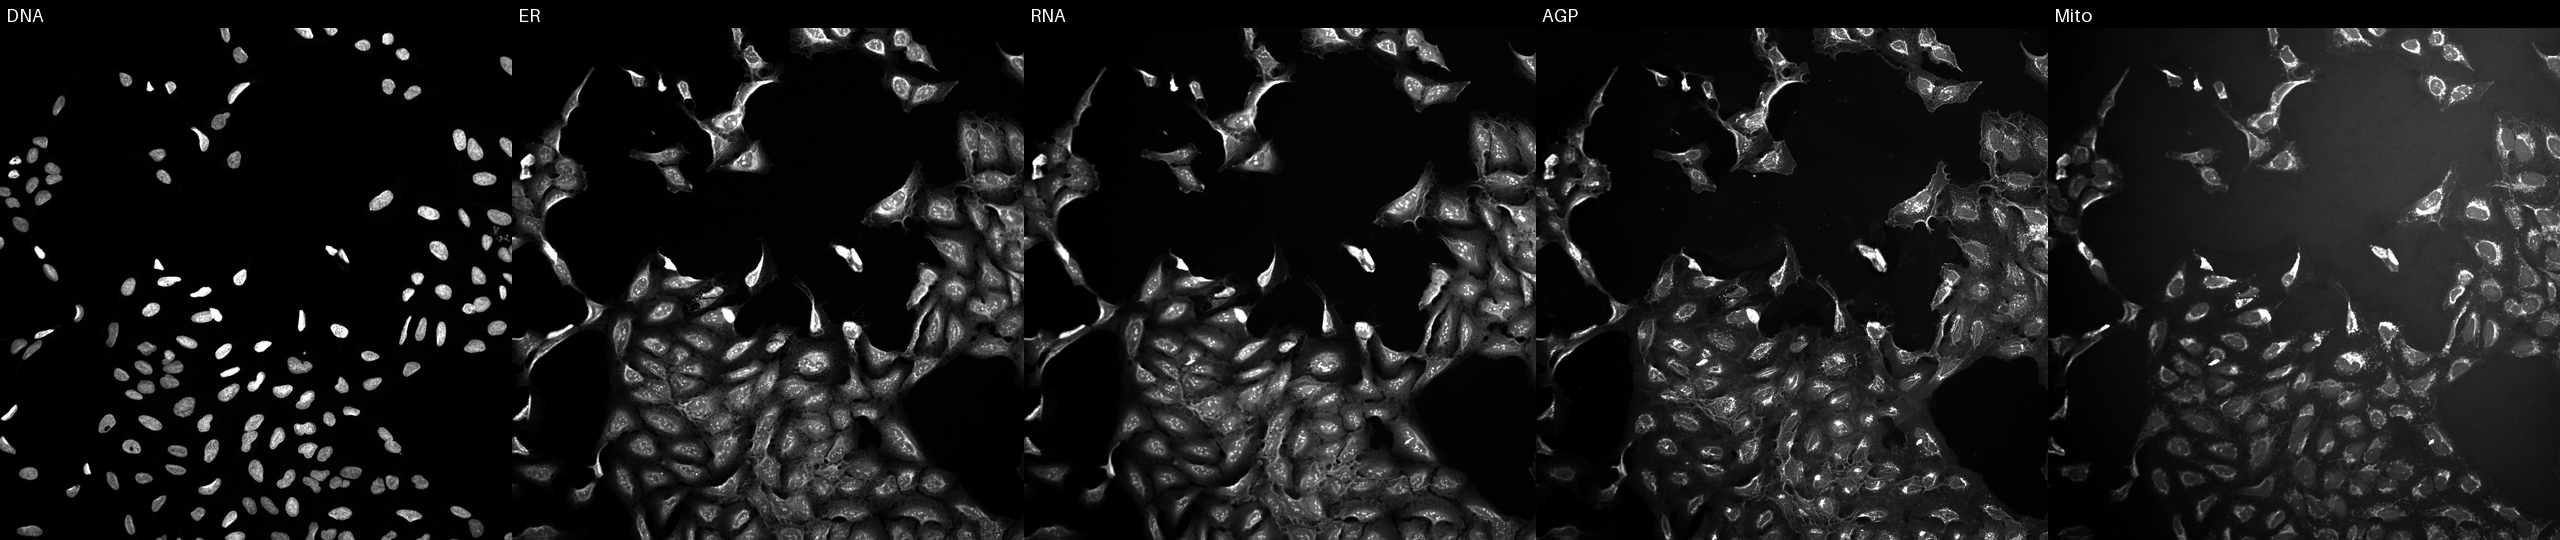
JUMP Cell Painting — TARGET2 plate. U2OS cells treated with a small-molecule compound (InChIKey QESQGTFWEQMCMH-UHFFFAOYSA-N) [SMILES: O=C(CSc1nc2c(c(=O)n1-c1ccccc1)SCC2)N=c1ccc(-c2ccccc2)c[nH]1]. Channels (left→right): Hoechst 33342, concanavalin A, SYTO 14, phalloidin and WGA, MitoTracker. Source 10, plate Dest210803-153958, well K21.